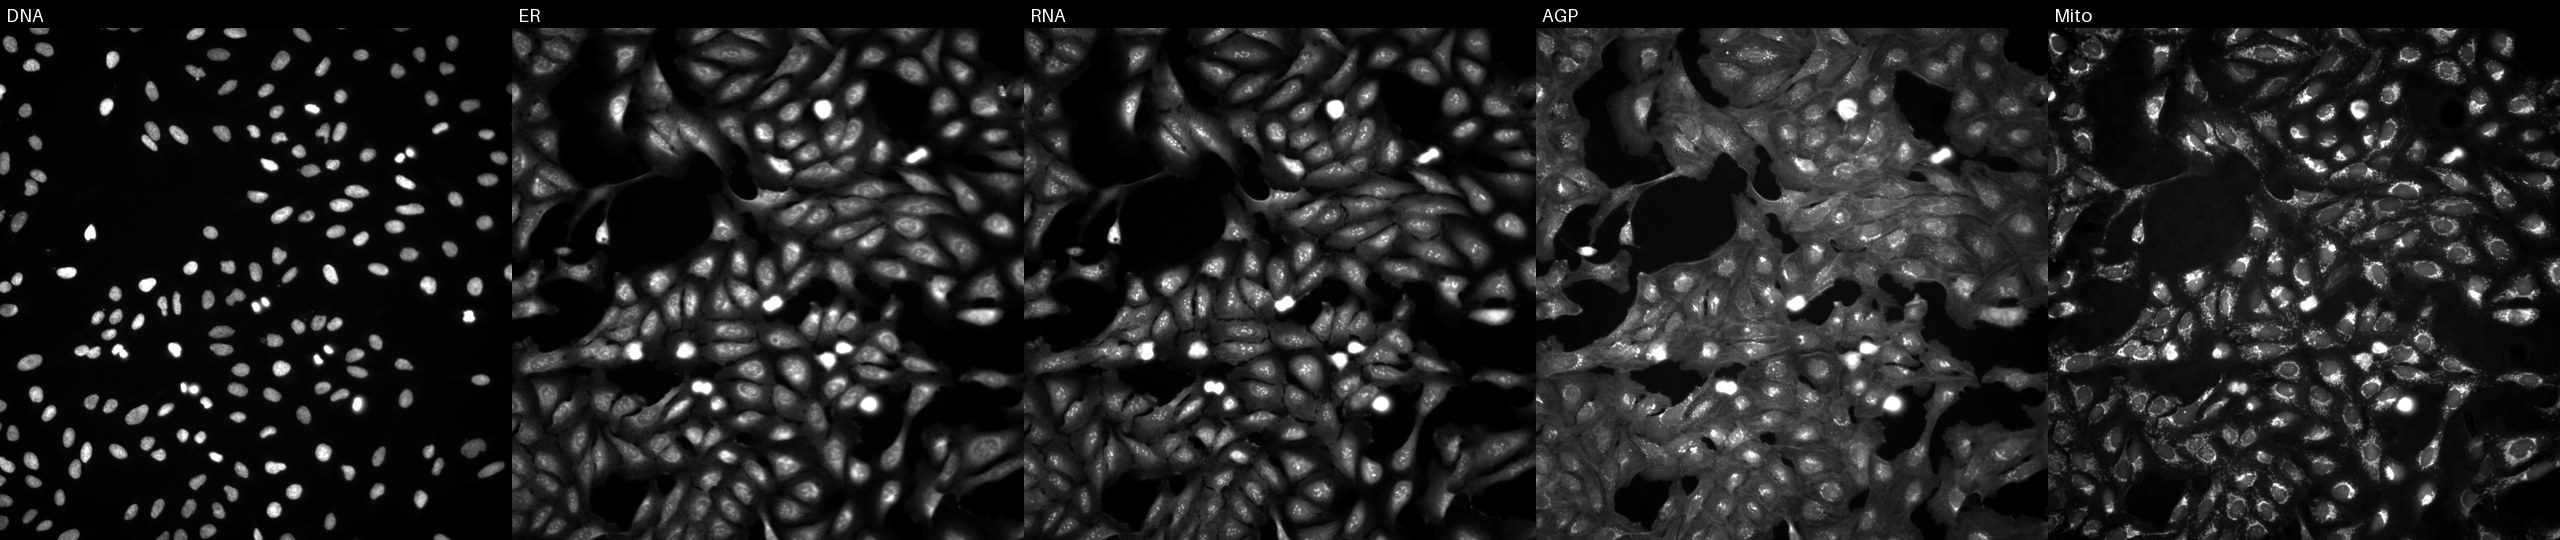
Channels (left→right): DNA (nuclei); ER (endoplasmic reticulum); RNA (nucleoli and cytoplasmic RNA); AGP (actin cytoskeleton, Golgi, and plasma membrane); Mito (mitochondria). U2OS osteosarcoma cells untreated (empty-well control) (JUMP id JCP2022_999999). Cell Painting assay, JUMP-CP dataset. Source 4, plate BR00124793, well P17.